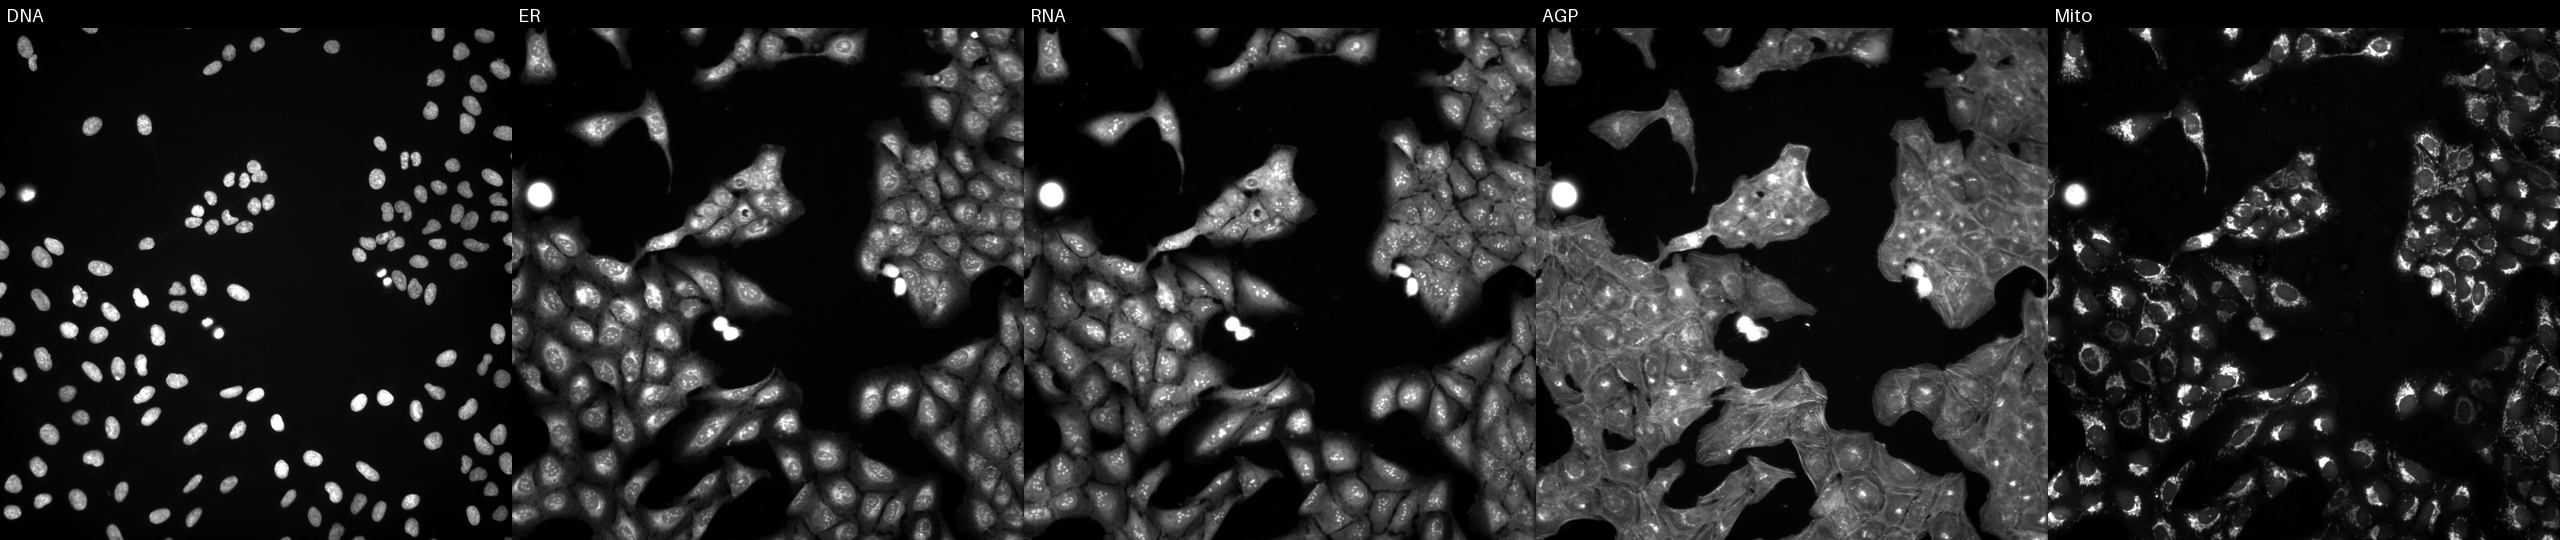
JUMP Cell Painting — TARGET2 plate. U2OS cells treated with a small-molecule compound (InChIKey NMUSYJAQQFHJEW-UHFFFAOYSA-N) (JUMP id JCP2022_060040). The five panels, left to right, show DNA, ER, RNA, AGP, and Mito. Source 3, plate JCPQC051, well H20.